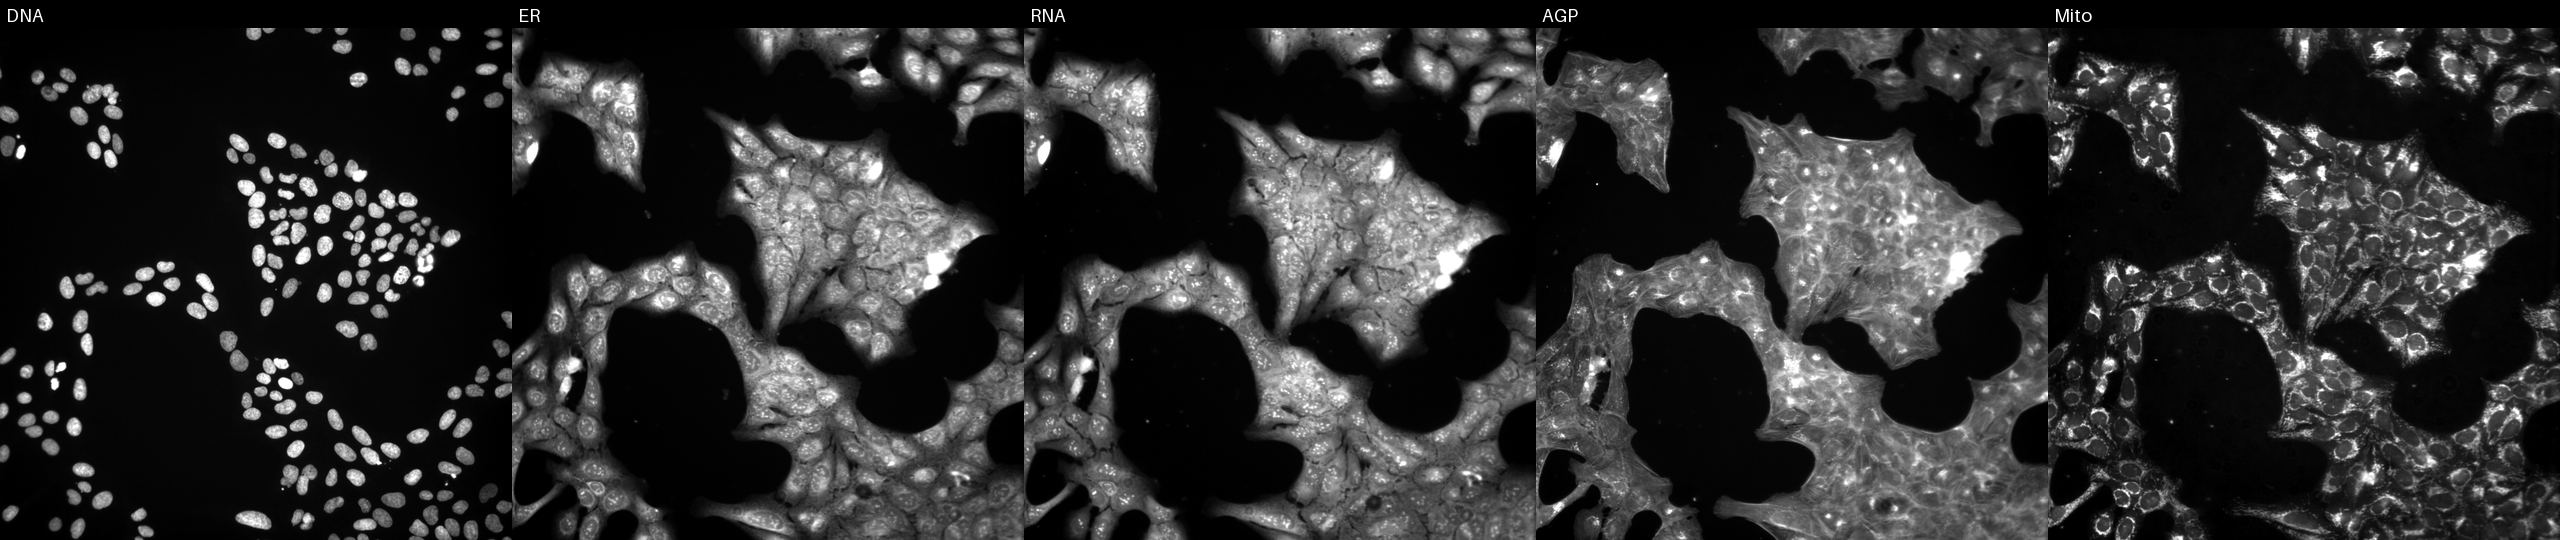
Five-channel Cell Painting image of U2OS cells exposed to the positive-control compound LY2109761. From left to right: DNA, ER, RNA, AGP, and Mito.